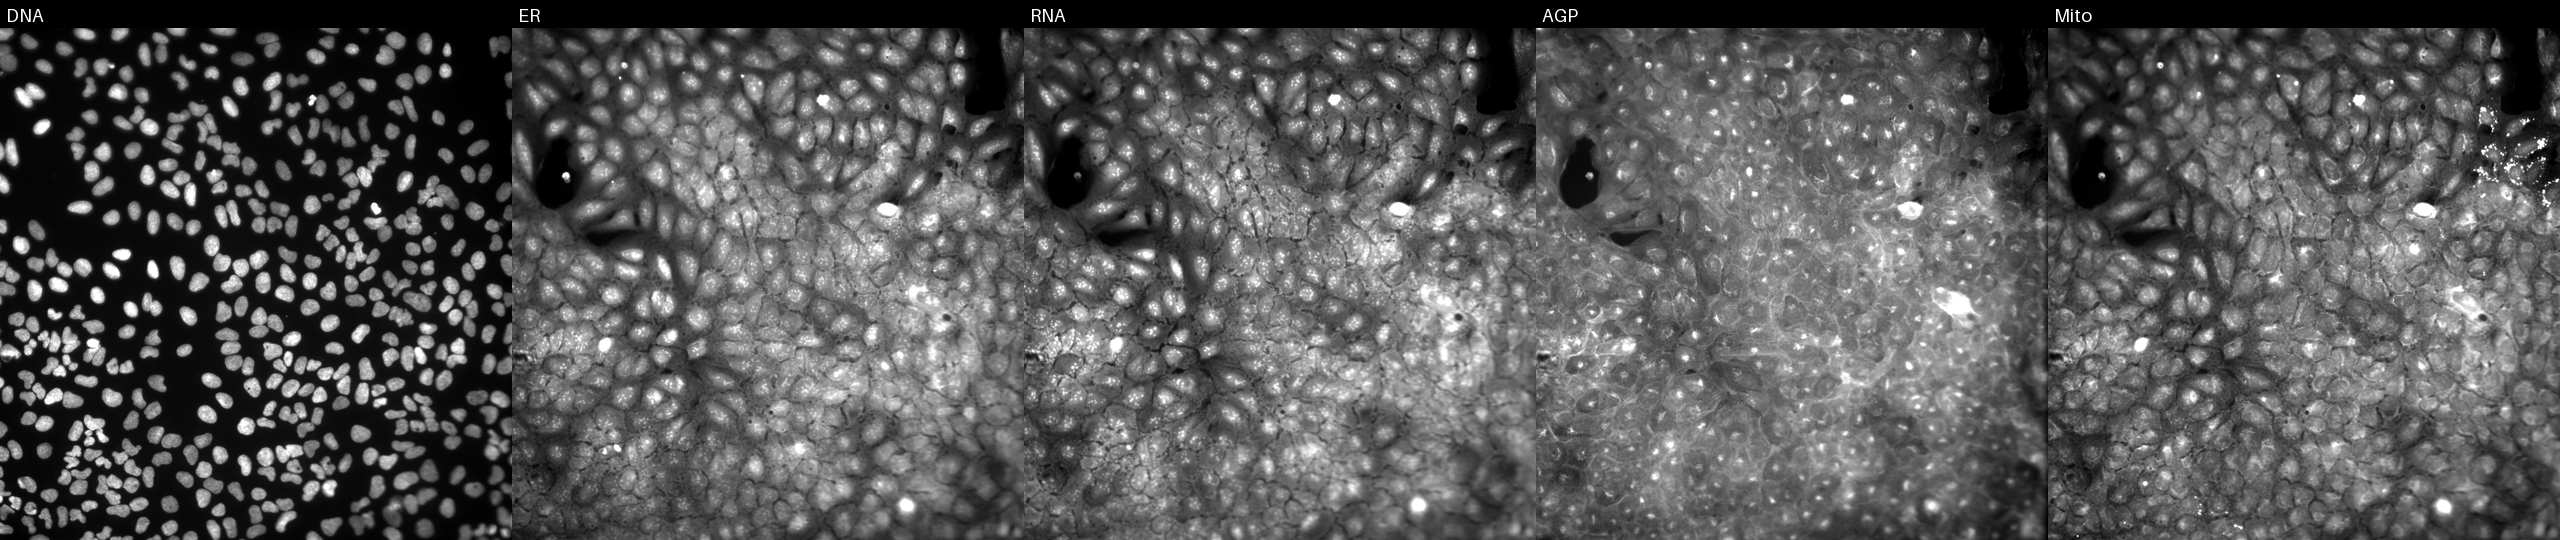
This image strip shows the five Cell Painting channels for a single field of U2OS cells perturbed with a small-molecule compound. From left to right: DNA (nuclei); ER (endoplasmic reticulum); RNA (nucleoli and cytoplasmic RNA); AGP (actin cytoskeleton, Golgi, and plasma membrane); Mito (mitochondria). Source 9, plate GR00003381, well AC41.